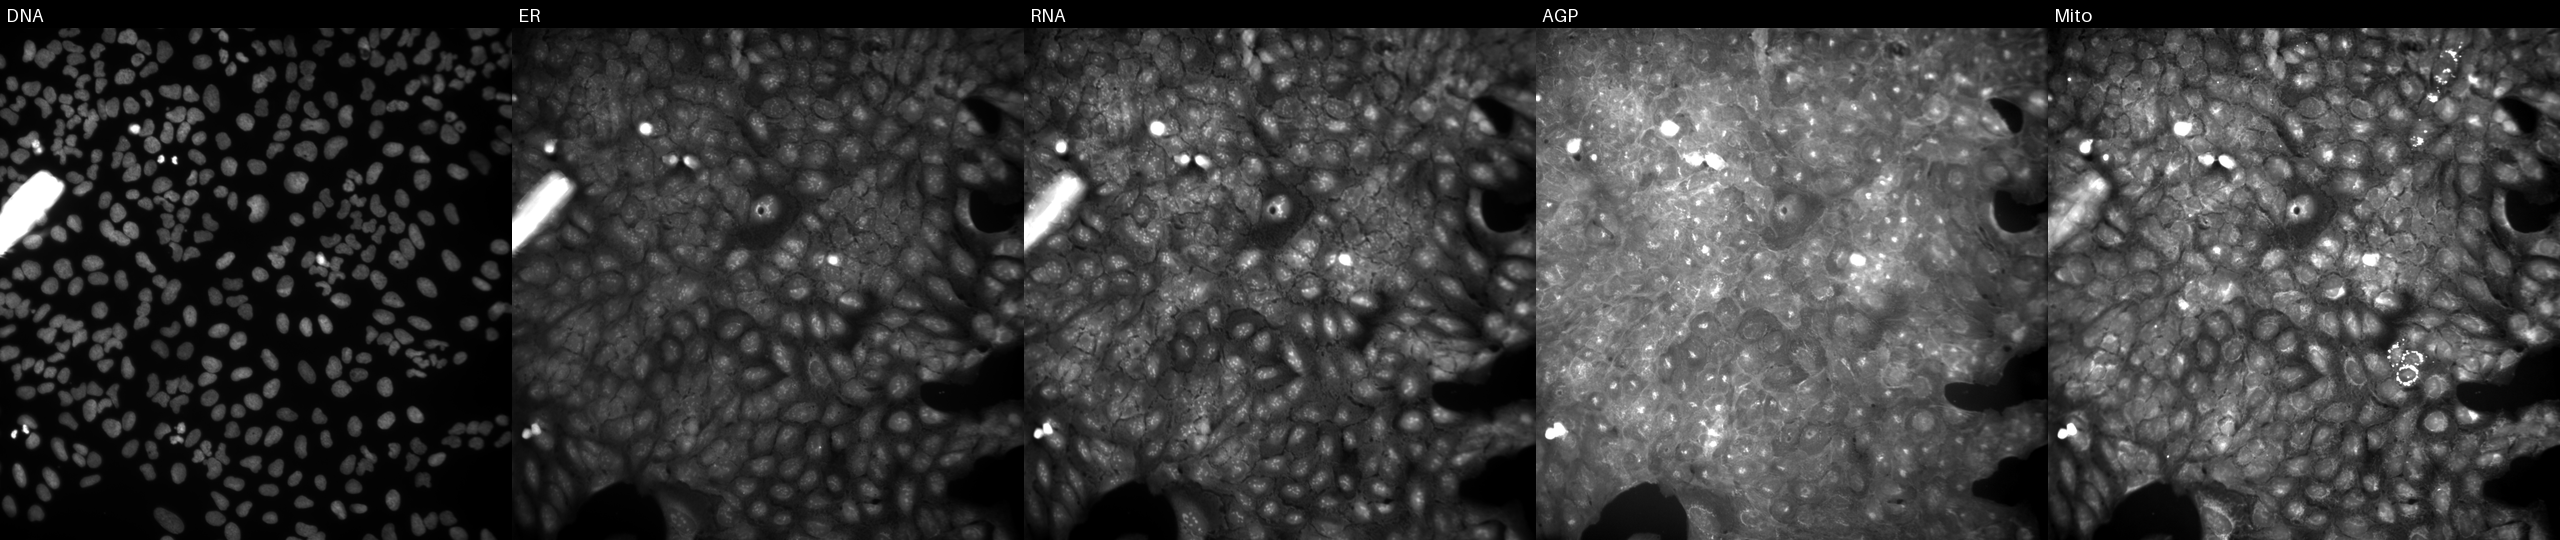
High-content fluorescence microscopy (Cell Painting). Cell line: U2OS. Perturbation: perturbed with a small-molecule compound (InChIKey USNMIXOMQNDITH-UHFFFAOYSA-N). From left to right: Hoechst 33342, concanavalin A, SYTO 14, phalloidin and WGA, MitoTracker.